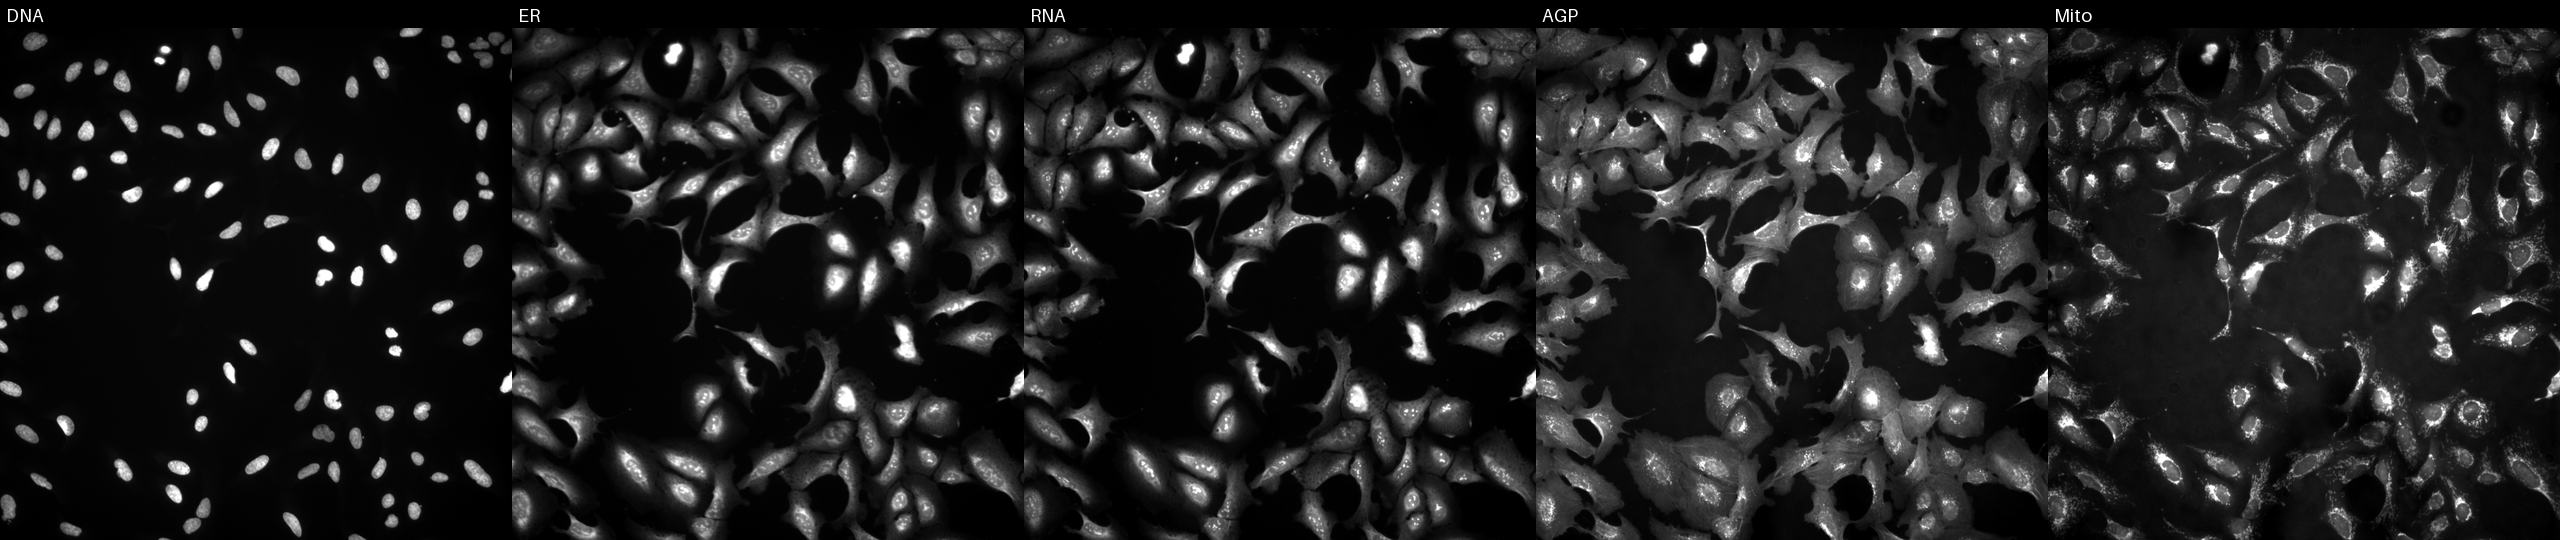
High-content fluorescence microscopy (Cell Painting). Cell line: U2OS. Perturbation: with GRK2 overexpressed (ORF). Panels show, left to right, DNA (nuclei); ER (endoplasmic reticulum); RNA (nucleoli and cytoplasmic RNA); AGP (actin cytoskeleton, Golgi, and plasma membrane); Mito (mitochondria). Source 4, plate BR00121543, well C04.